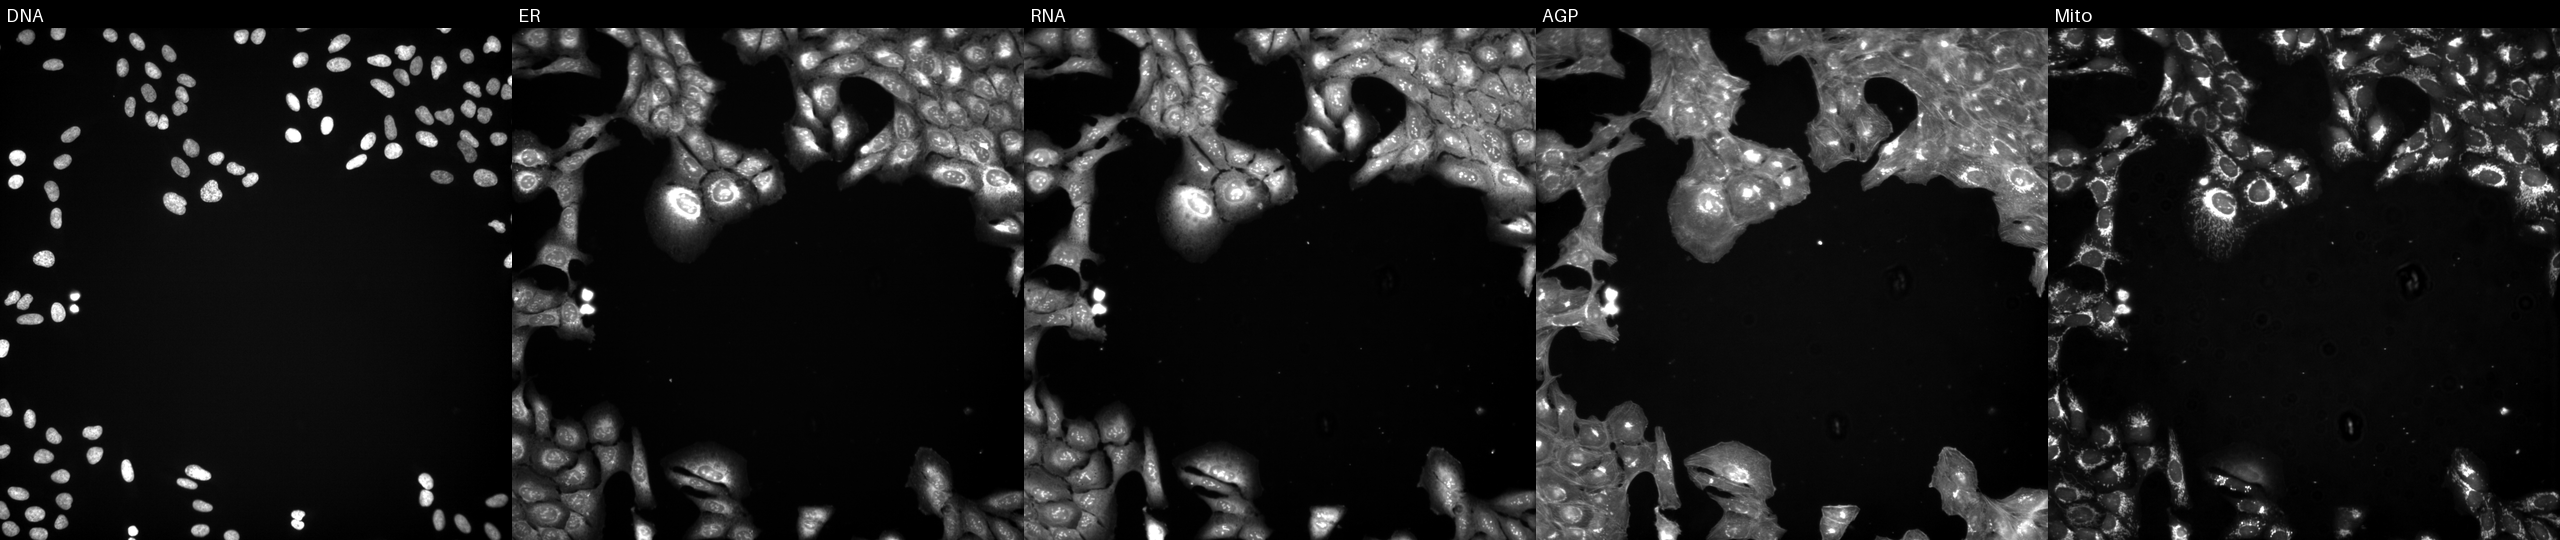
U2OS cells, Cell Painting assay, exposed to a small-molecule compound (InChIKey ZVORXNZIEPMLHF-UHFFFAOYSA-N). Panels show, left to right, Hoechst 33342, concanavalin A, SYTO 14, phalloidin and WGA, MitoTracker. Each panel is percentile-stretched 16-bit fluorescence.